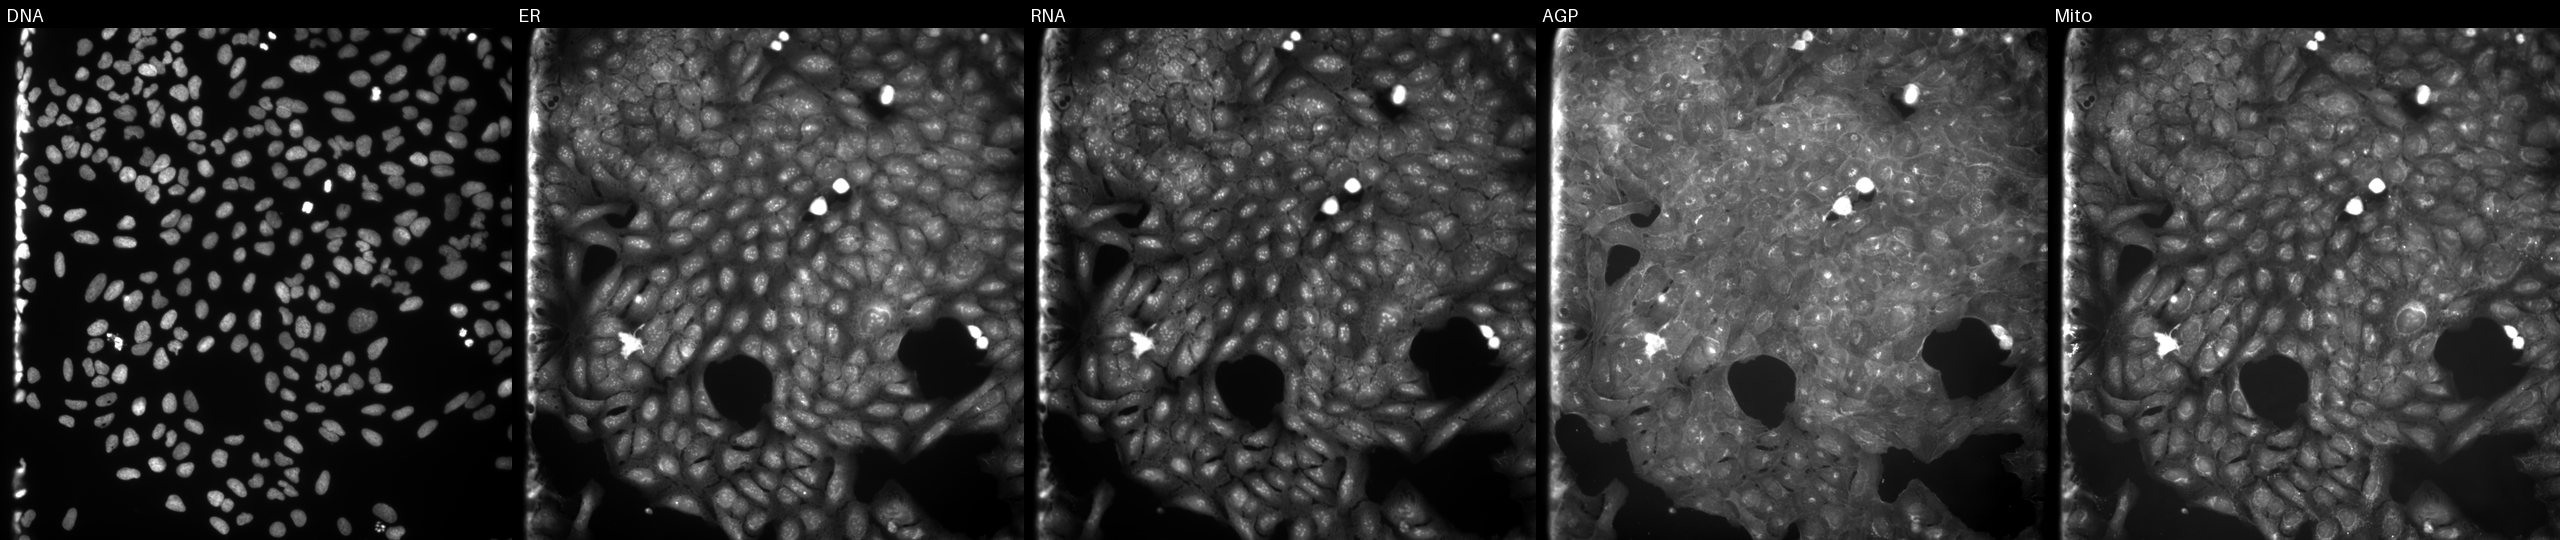
JUMP Cell Painting — COMPOUND plate. U2OS cells treated with a small-molecule compound (JUMP id JCP2022_094663). Channels (left→right): DNA (nuclei); ER (endoplasmic reticulum); RNA (nucleoli and cytoplasmic RNA); AGP (actin cytoskeleton, Golgi, and plasma membrane); Mito (mitochondria). Source 9, plate GR00003382, well N08.